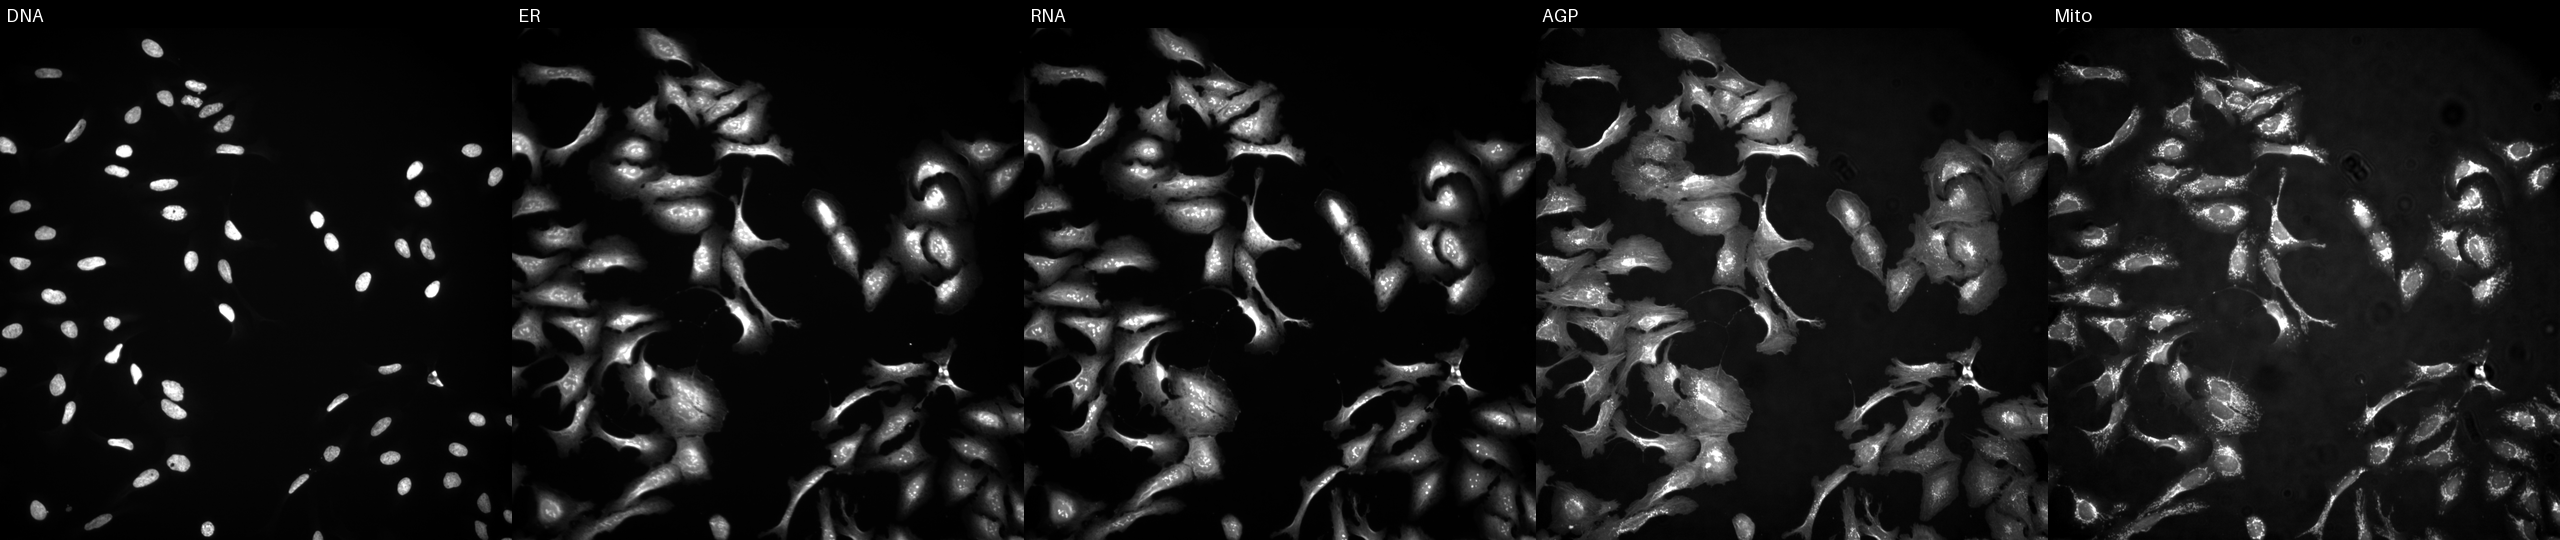
Five-channel Cell Painting image of U2OS cells expressing LUCIFERASE (ORF negative control). The five panels, left to right, show DNA (nuclei); ER (endoplasmic reticulum); RNA (nucleoli and cytoplasmic RNA); AGP (actin cytoskeleton, Golgi, and plasma membrane); Mito (mitochondria). Source 4, plate BR00124787, well L02.